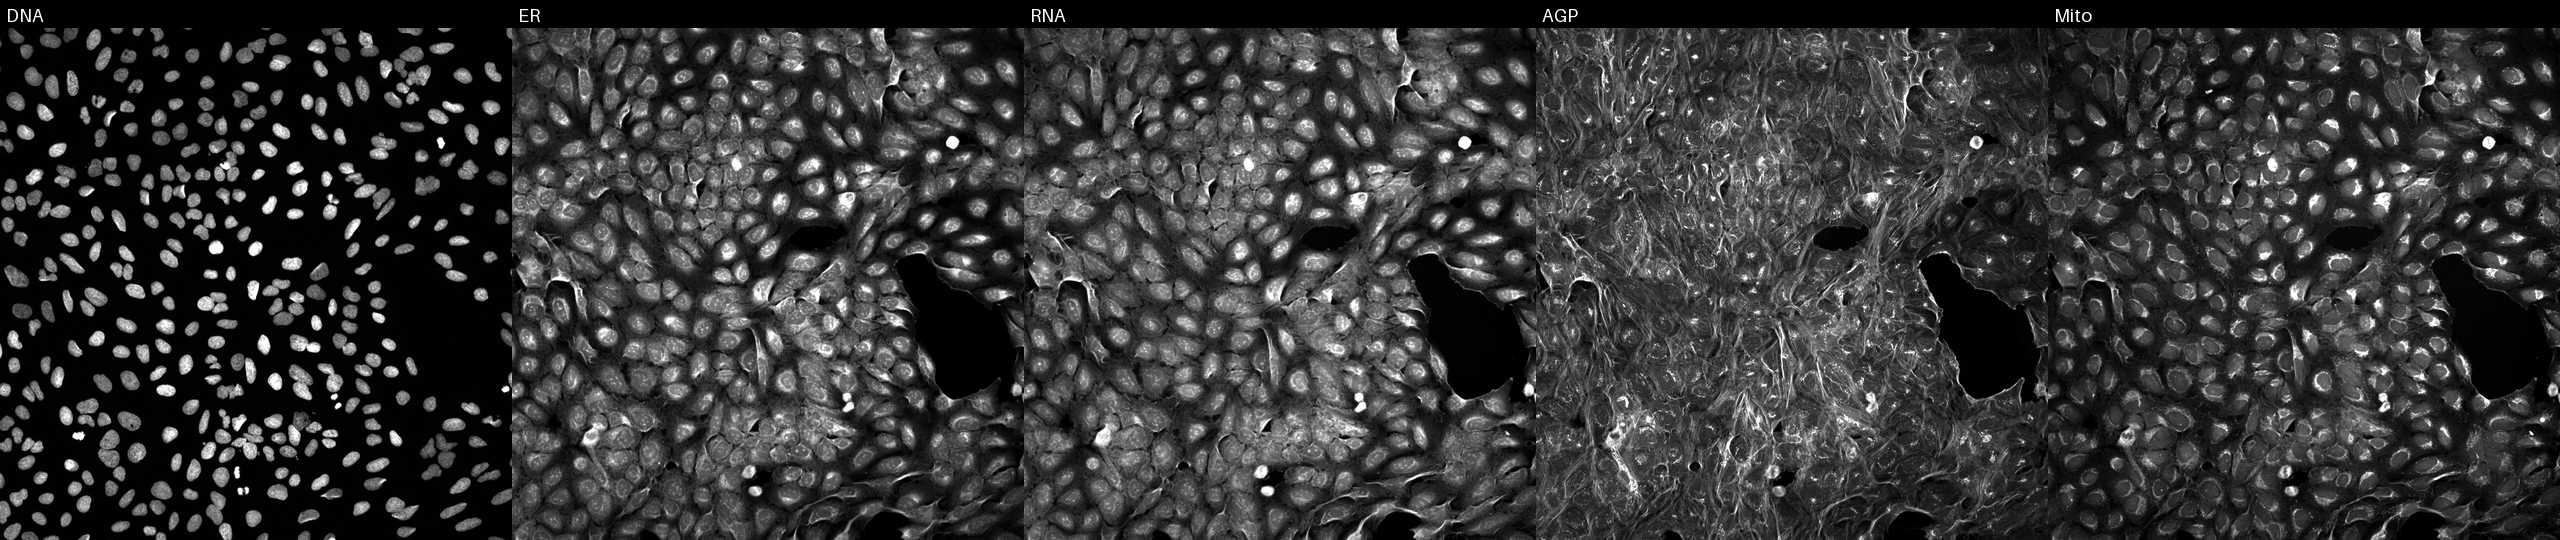
JUMP Cell Painting — TARGET2 plate. U2OS cells exposed to a small-molecule compound (InChIKey JDKKNQACNITFEA-UHFFFAOYSA-N) [SMILES: CC(=O)C1NC(=O)C(CCCCN)NC(=O)C(Cc2c[nH]c3ccccc23)NC(=O)C(Cc2ccccc2)NC(=O)C(NC(=O)C(N)Cc2ccccc2)CSSCC(C(=O)NC(CO)C(C)O)NC1O] (JUMP id JCP2022_039047). Panels show, left to right, DNA, ER, RNA, AGP, and Mito.